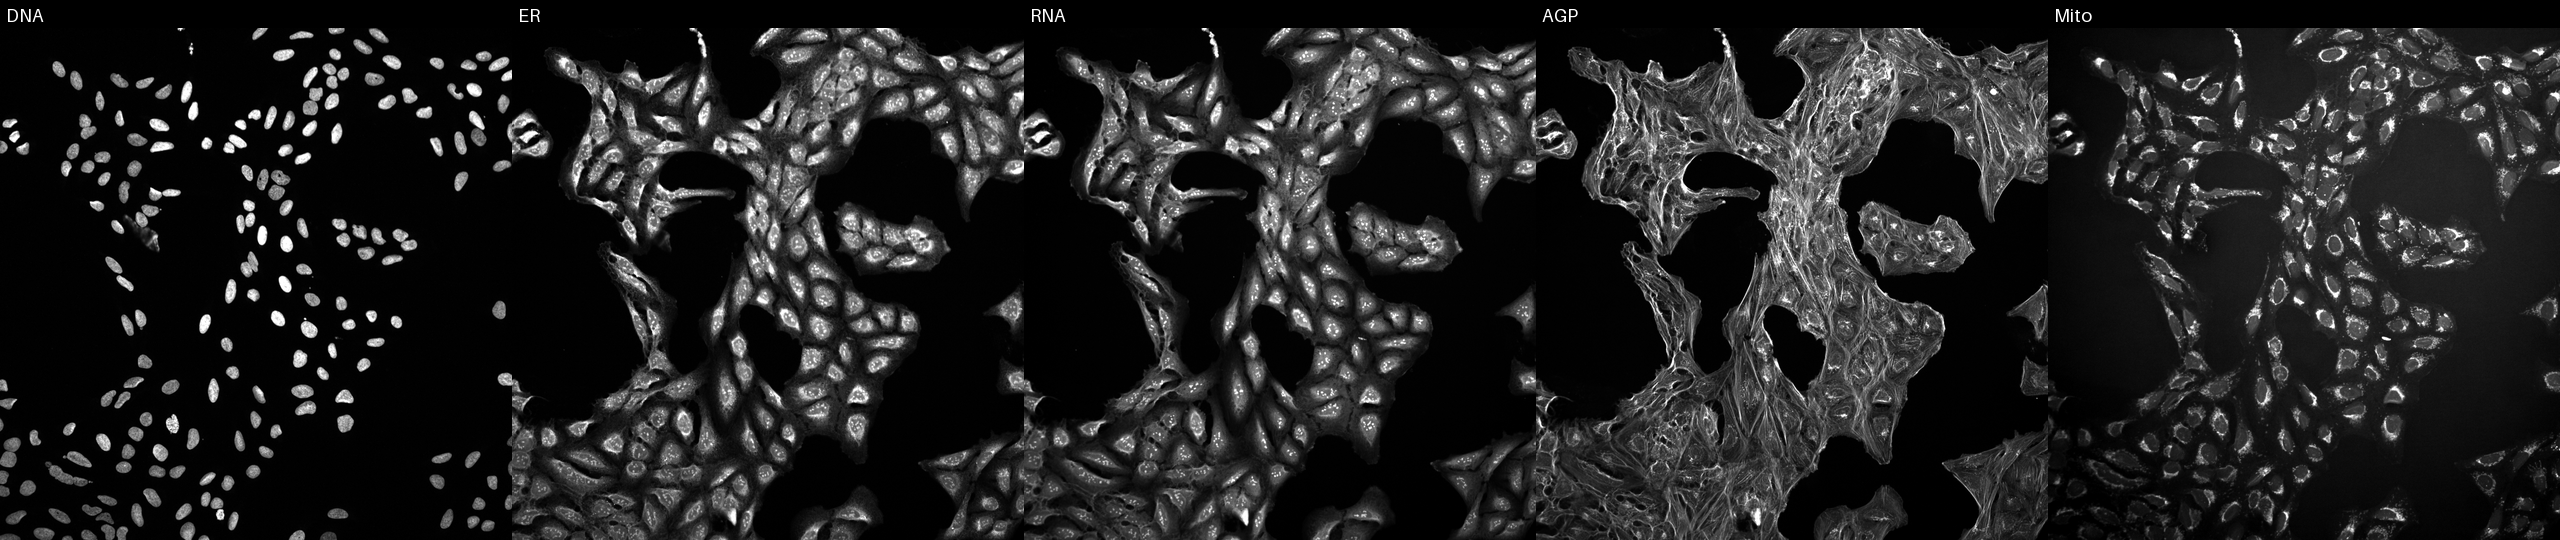
U2OS cells, Cell Painting assay, treated with a small-molecule compound (JUMP id JCP2022_102917). From left to right: DNA (nuclei); ER (endoplasmic reticulum); RNA (nucleoli and cytoplasmic RNA); AGP (actin cytoskeleton, Golgi, and plasma membrane); Mito (mitochondria). Each panel is percentile-stretched 16-bit fluorescence.